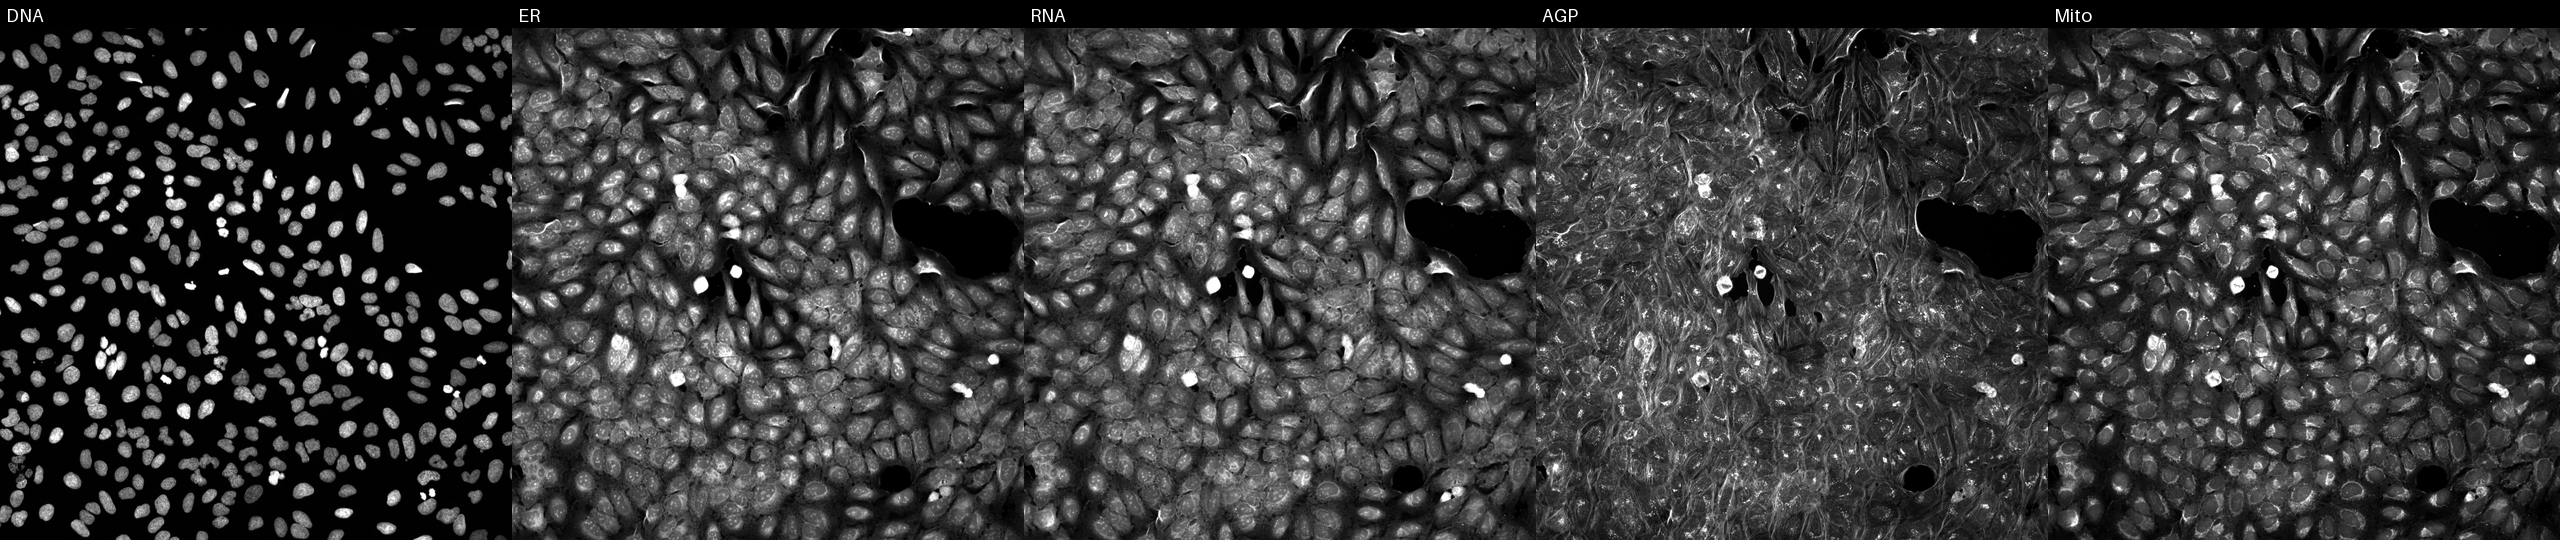
JUMP Cell Painting — COMPOUND plate. U2OS cells perturbed with a small-molecule compound (InChIKey CGGNRAOIUSDJPZ-UHFFFAOYSA-N) (JUMP id JCP2022_010942). Channels (left→right): DNA (nuclei); ER (endoplasmic reticulum); RNA (nucleoli and cytoplasmic RNA); AGP (actin cytoskeleton, Golgi, and plasma membrane); Mito (mitochondria).